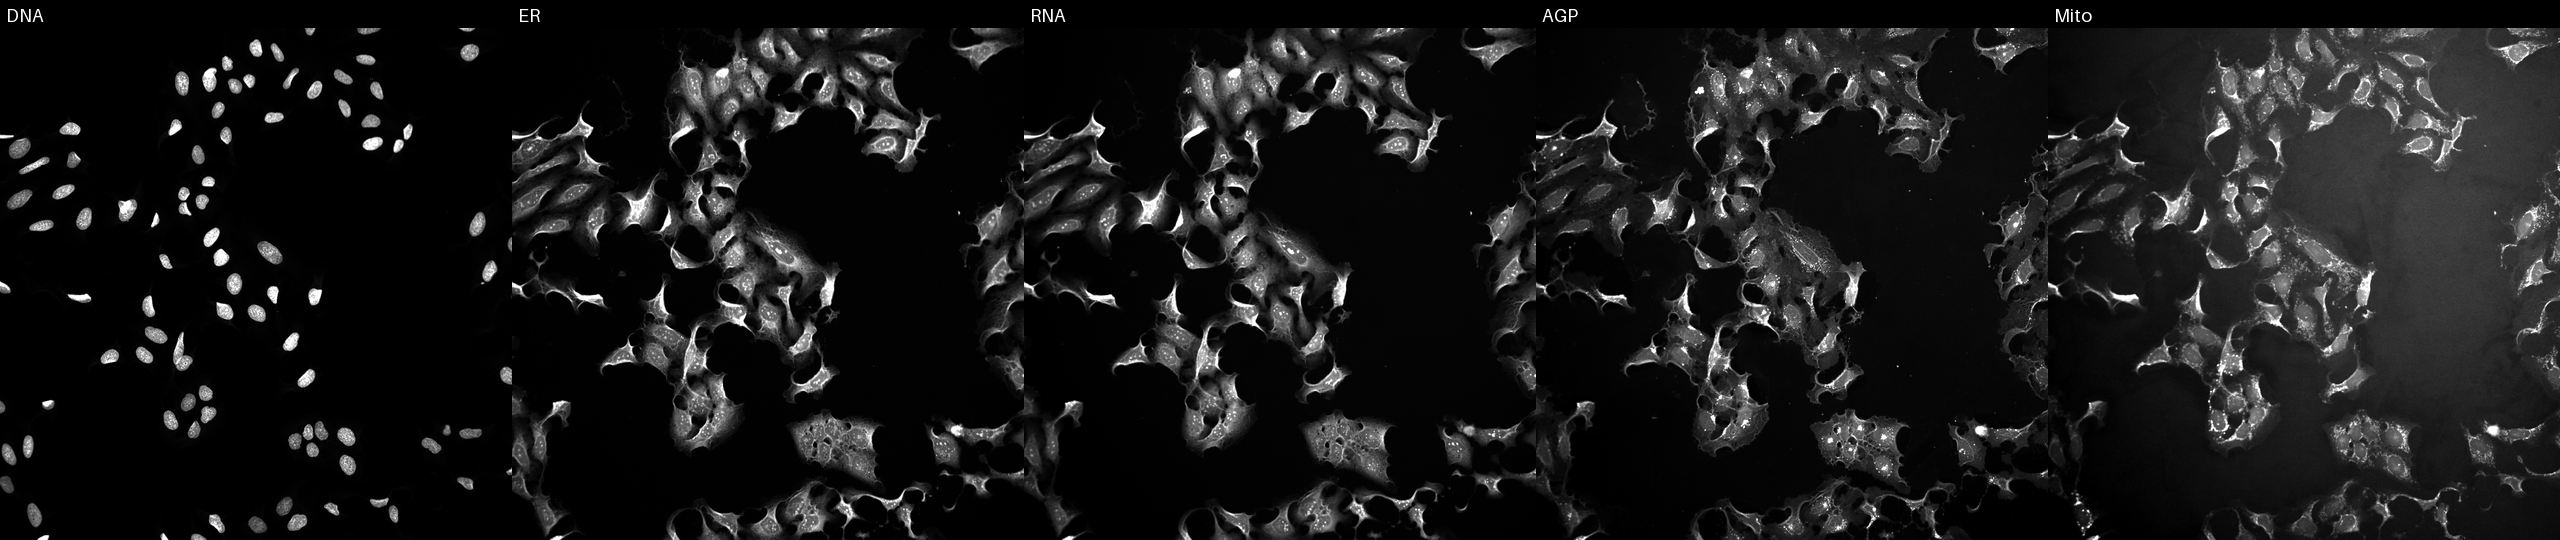
Five-channel Cell Painting image of U2OS cells treated with FK-866 (positive-control compound). Channels (left→right): DNA (nuclei); ER (endoplasmic reticulum); RNA (nucleoli and cytoplasmic RNA); AGP (actin cytoskeleton, Golgi, and plasma membrane); Mito (mitochondria). Source 10, plate Dest210803-153958, well D19.